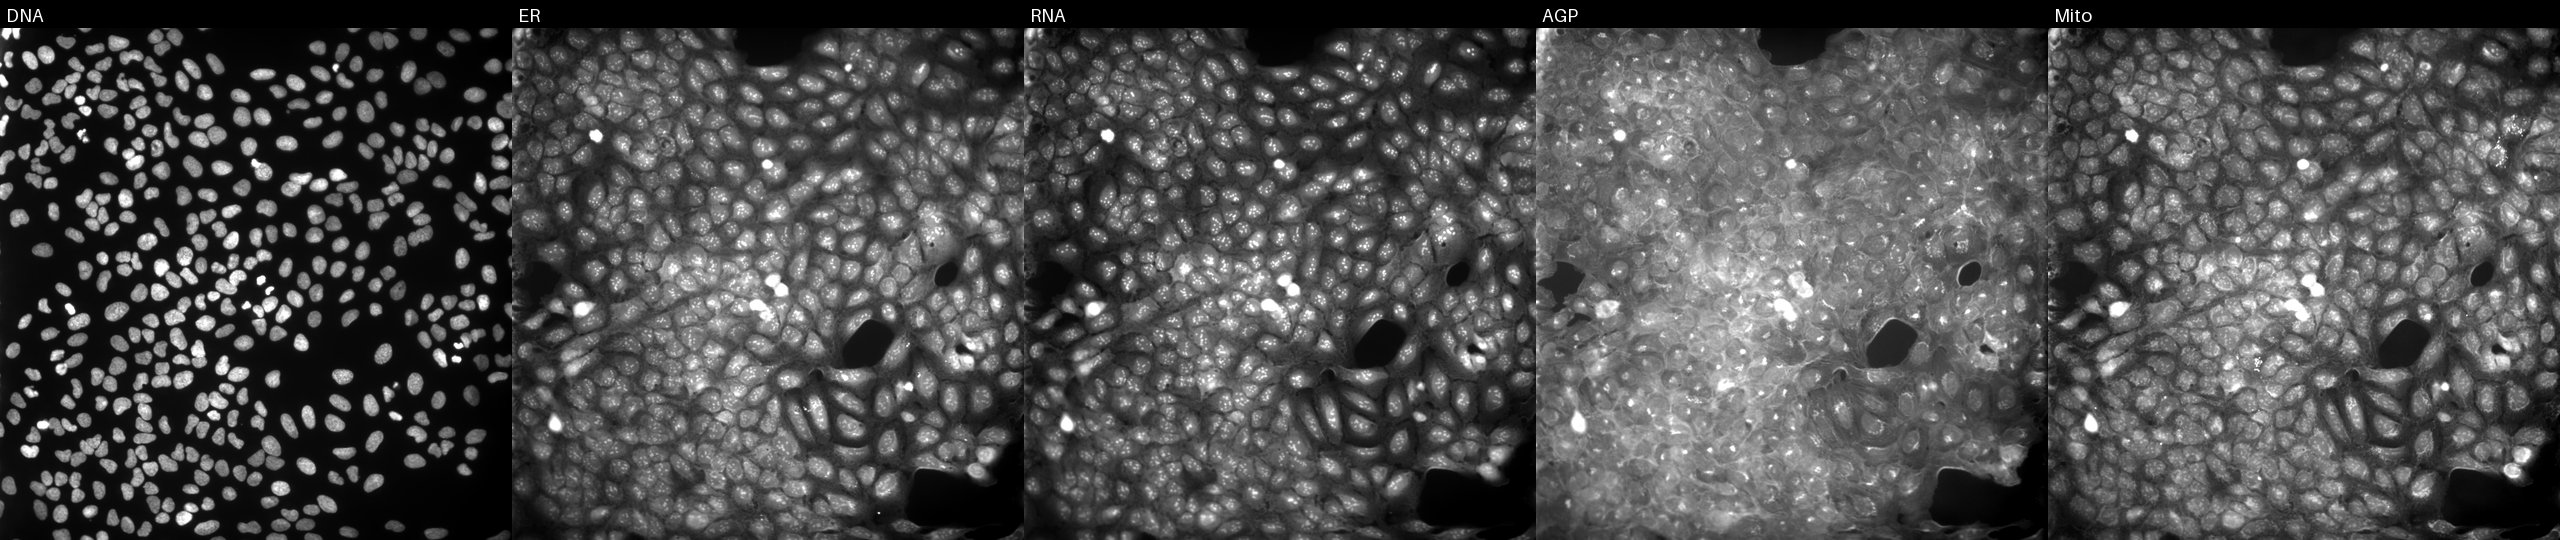
U2OS cells, Cell Painting assay, perturbed with a small-molecule compound [SMILES: O=C(Nc1ccc(Nc2ccccc2)cc1)N1CCOCC1]. Panels show, left to right, DNA (nuclei); ER (endoplasmic reticulum); RNA (nucleoli and cytoplasmic RNA); AGP (actin cytoskeleton, Golgi, and plasma membrane); Mito (mitochondria). Each panel is percentile-stretched 16-bit fluorescence.